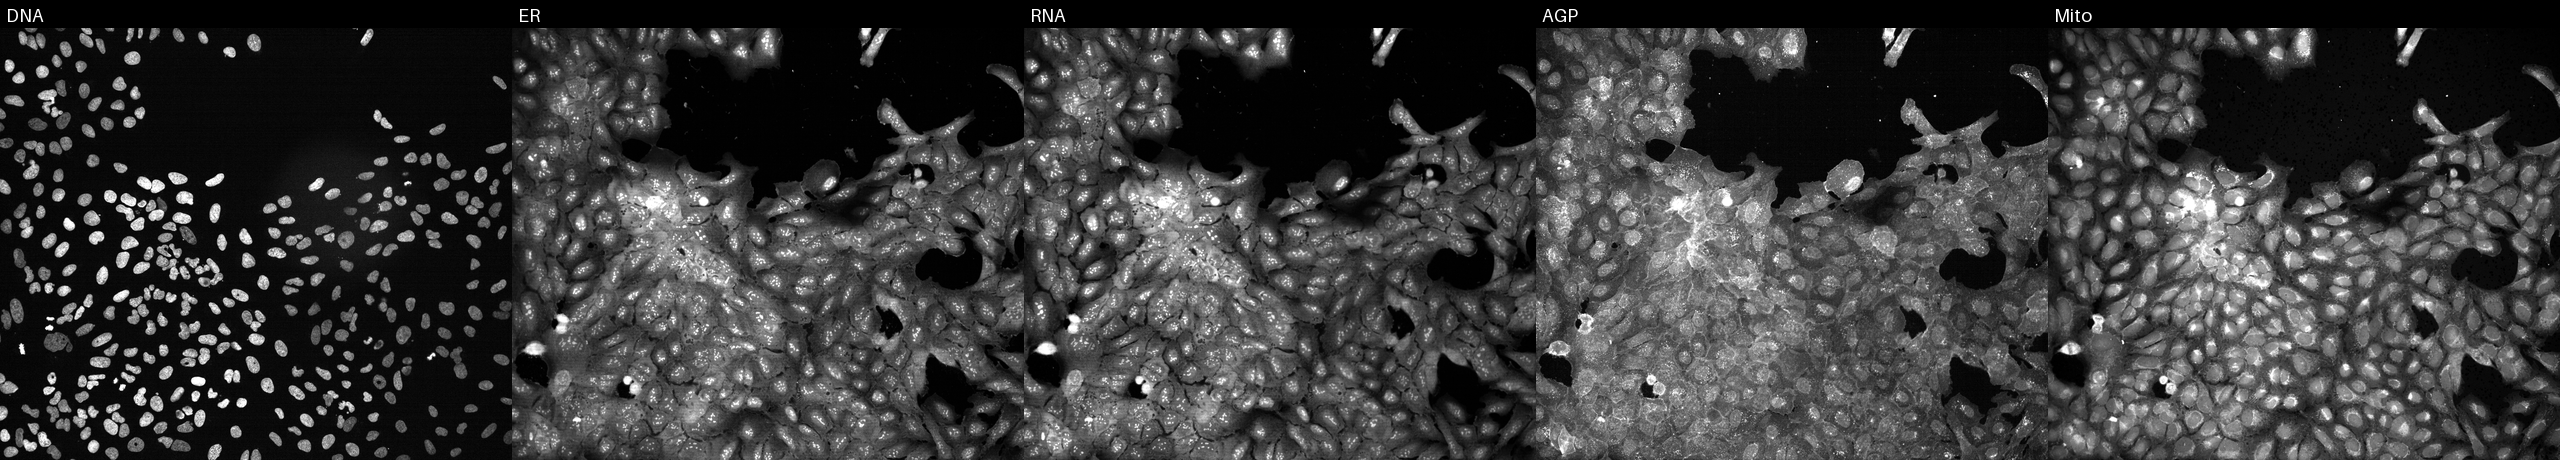
From left to right: DNA, ER, RNA, AGP, and Mito. U2OS osteosarcoma cells CRISPR-edited to disrupt SLC16A2 (JUMP id JCP2022_806387). Cell Painting assay, JUMP-CP dataset. Source 13, plate CP-CC9-R1-02, well F19.